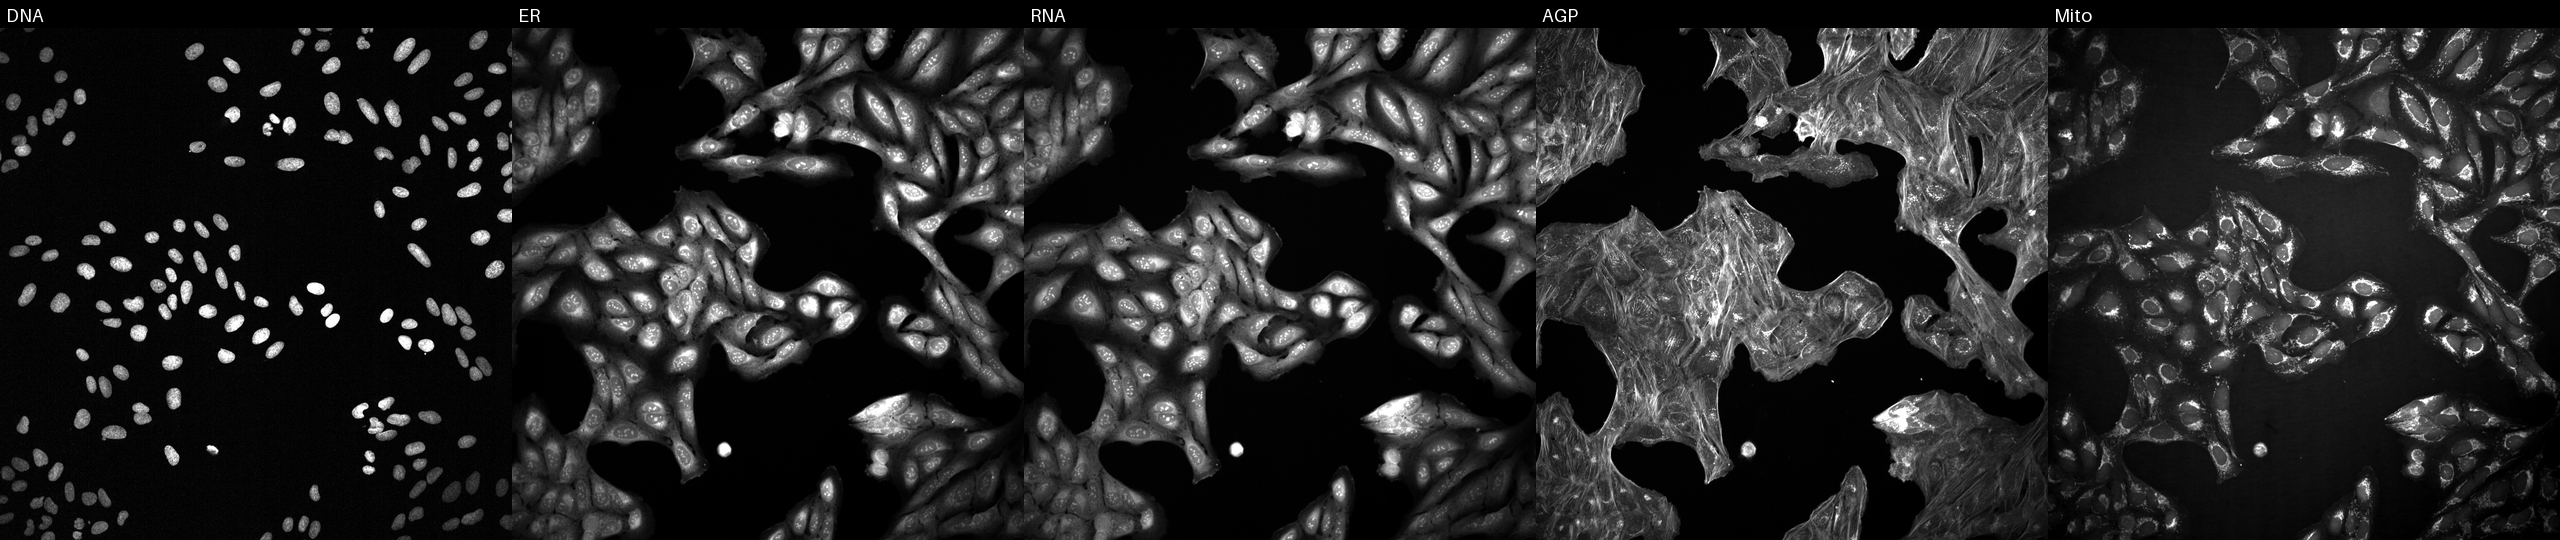
Five-channel Cell Painting image of U2OS cells treated with dexamethasone (positive-control compound). Channels (left→right): DNA (nuclei); ER (endoplasmic reticulum); RNA (nucleoli and cytoplasmic RNA); AGP (actin cytoskeleton, Golgi, and plasma membrane); Mito (mitochondria).